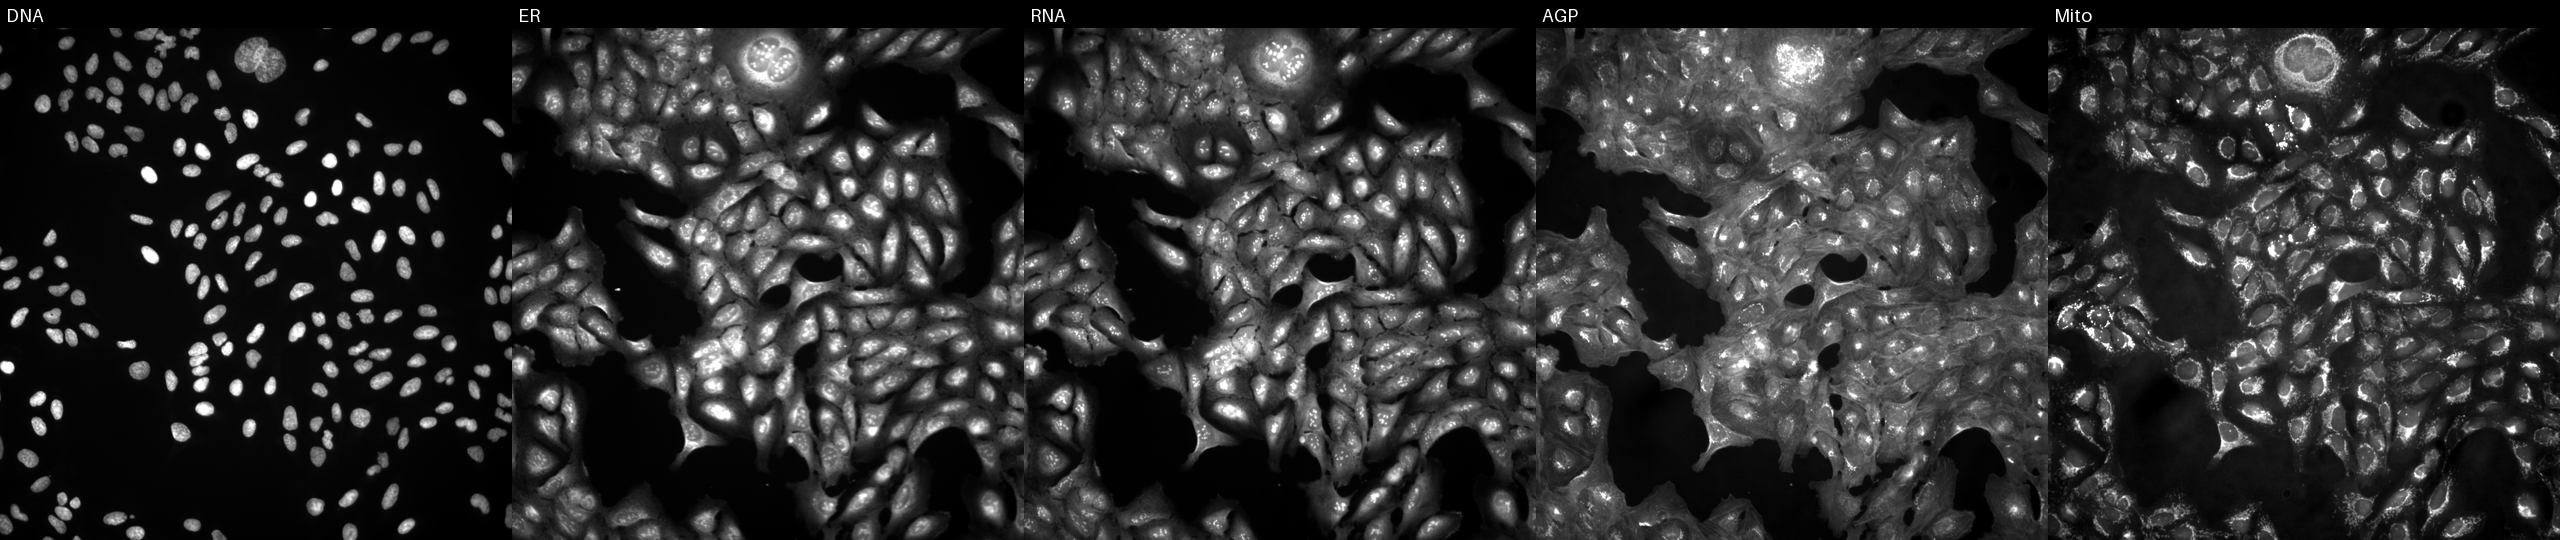
U2OS cells, Cell Painting assay, in an empty control well (no perturbation) (JUMP id JCP2022_999999). Panels show, left to right, DNA, ER, RNA, AGP, and Mito. Each panel is percentile-stretched 16-bit fluorescence.